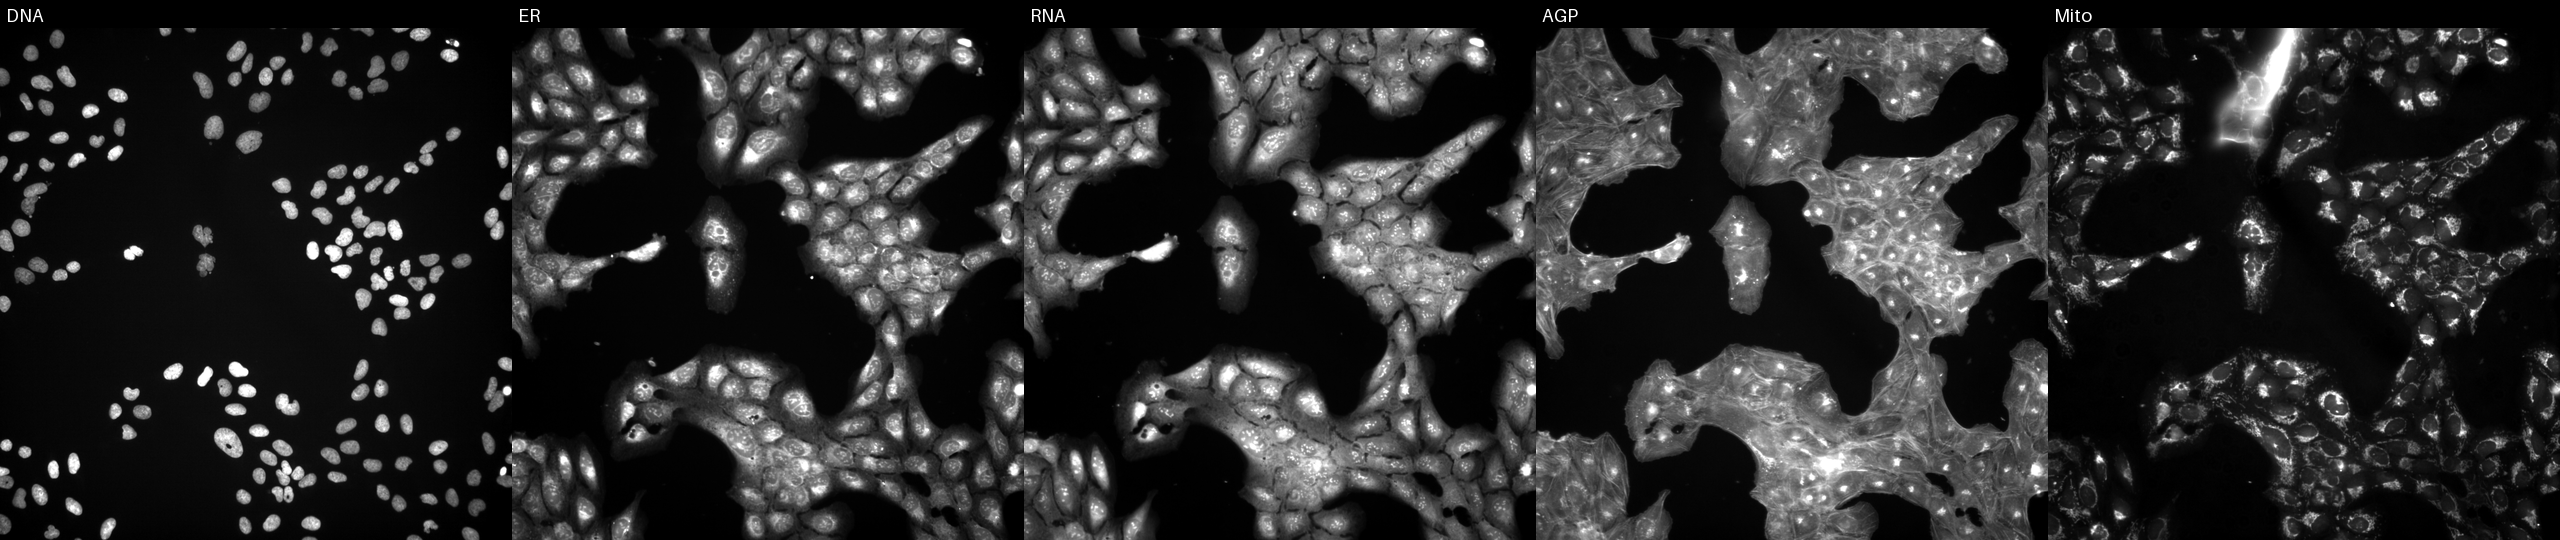
Panels show, left to right, DNA (nuclei); ER (endoplasmic reticulum); RNA (nucleoli and cytoplasmic RNA); AGP (actin cytoskeleton, Golgi, and plasma membrane); Mito (mitochondria). U2OS osteosarcoma cells treated with a small-molecule compound (InChIKey KRKNYBCHXYNGOX-UHFFFAOYSA-N) (JUMP id JCP2022_046524). Cell Painting assay, JUMP-CP dataset.